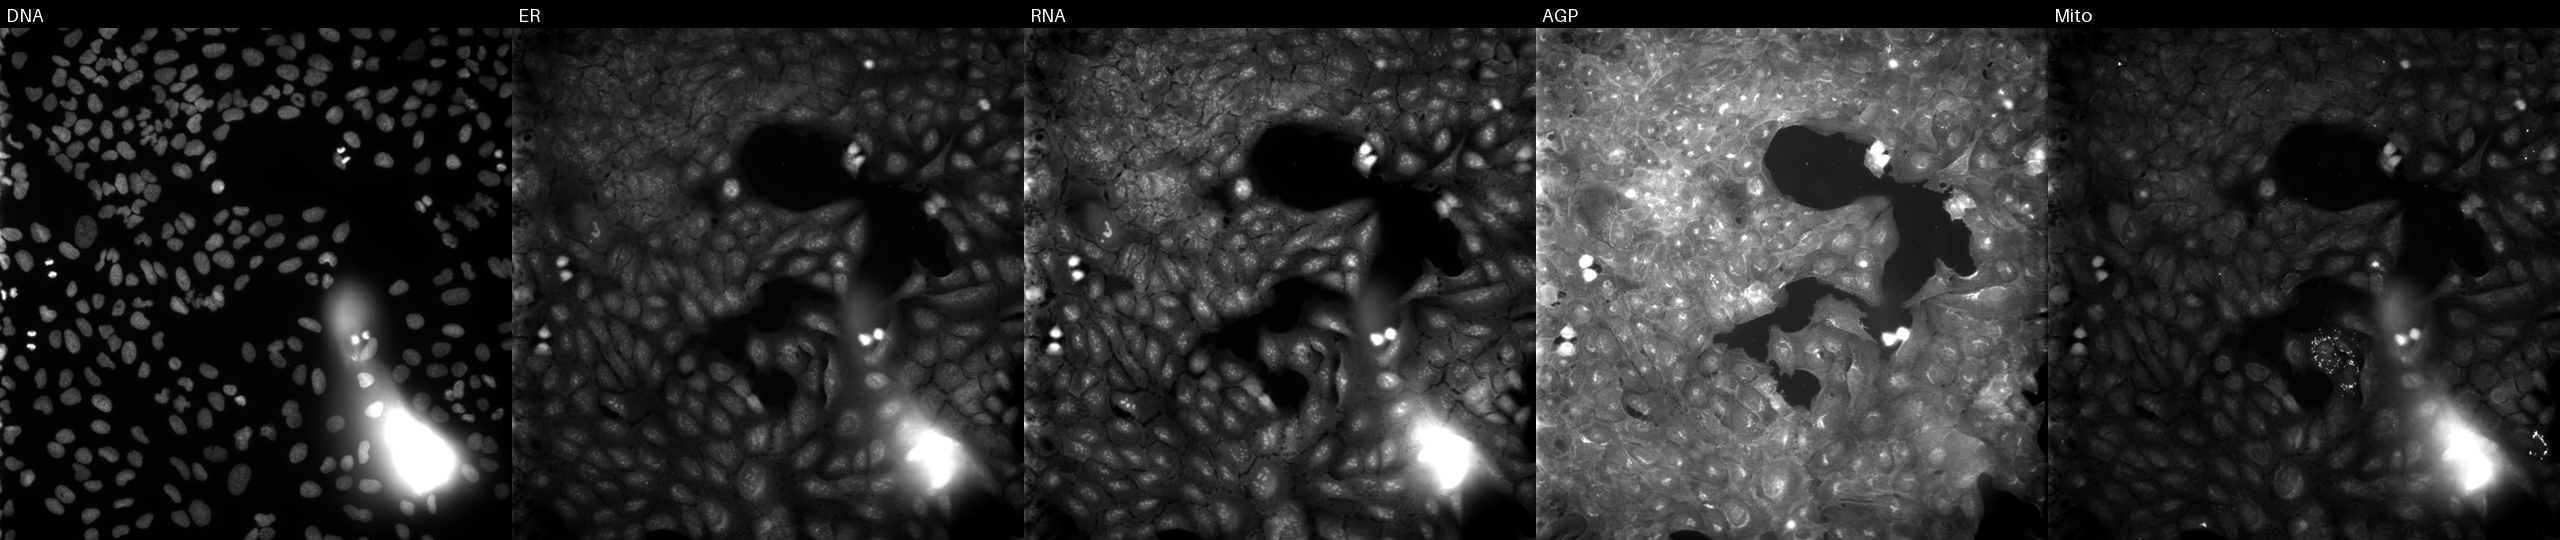
This image strip shows the five Cell Painting channels for a single field of U2OS cells treated with a small-molecule compound [SMILES: CC(=O)c1ccc(NC(=O)c2cccc(N3C(=O)c4ccccc4C3=O)c2)cc1]. Channels (left→right): Hoechst 33342, concanavalin A, SYTO 14, phalloidin and WGA, MitoTracker.